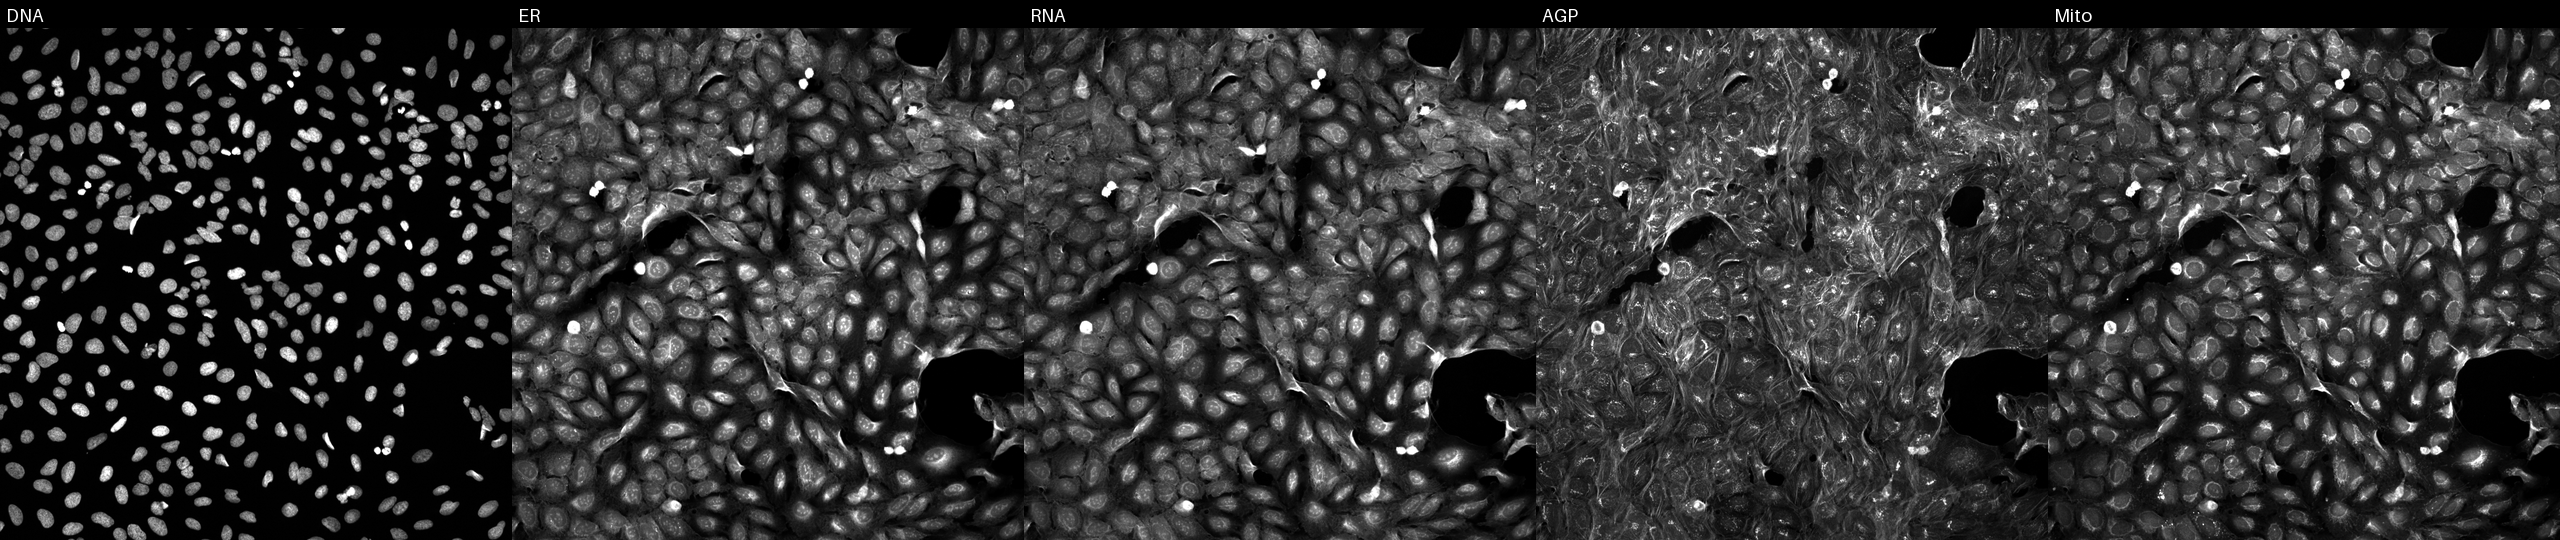
High-content fluorescence microscopy (Cell Painting). Cell line: U2OS. Perturbation: treated with a small-molecule compound (InChIKey ILWPJWNMCQCADP-UHFFFAOYSA-N) [SMILES: COc1ccc2c(c1)CCCC2CC(=O)N1CCCn2ncnc21] (JUMP id JCP2022_035885). The five panels, left to right, show Hoechst 33342, concanavalin A, SYTO 14, phalloidin and WGA, MitoTracker.